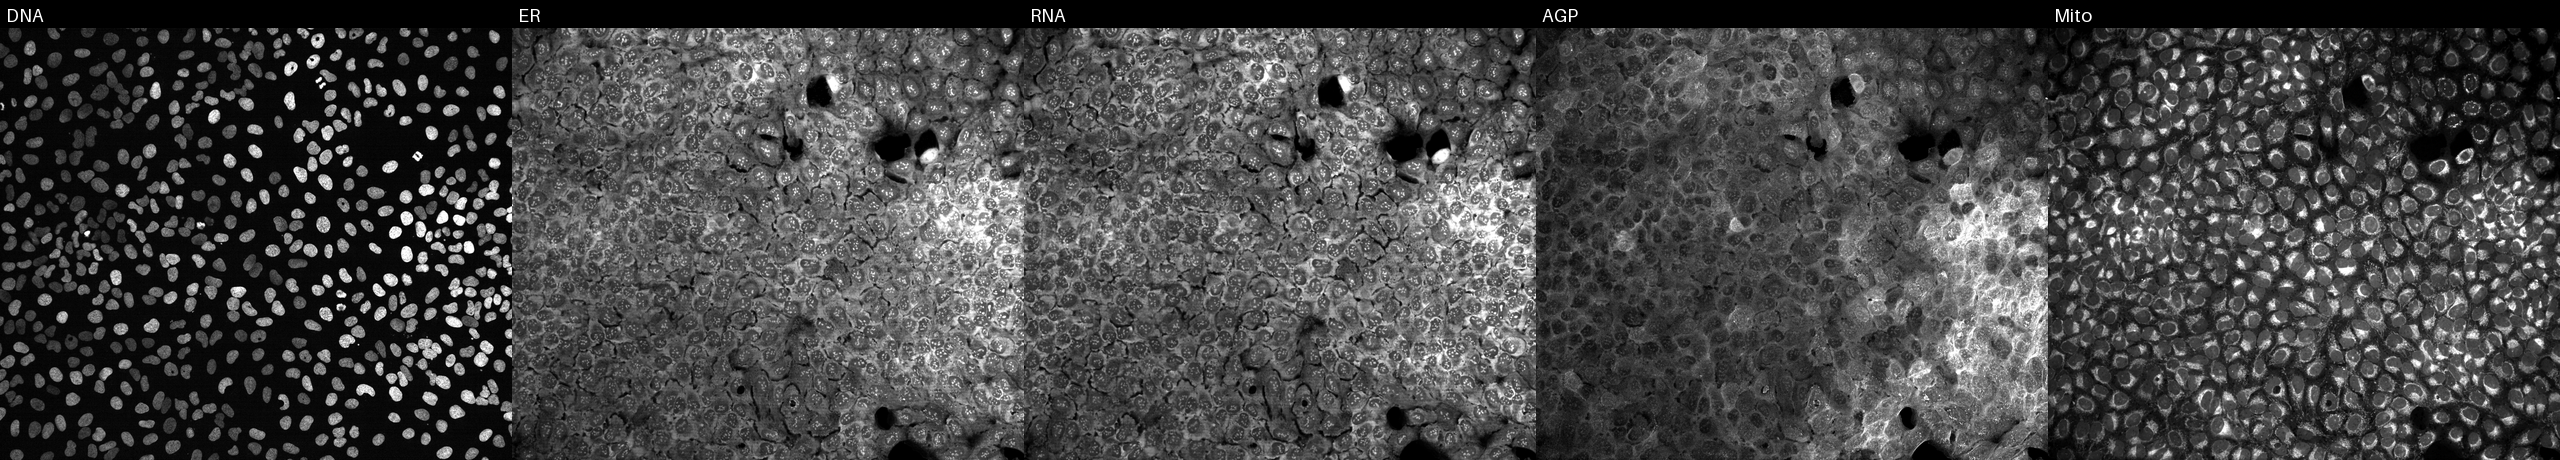
The five panels, left to right, show DNA, ER, RNA, AGP, and Mito. U2OS osteosarcoma cells treated with DMSO vehicle only (negative control) (JUMP id JCP2022_033924). Cell Painting assay, JUMP-CP dataset. Source 13, plate CP-CC9-R2-02, well F02.